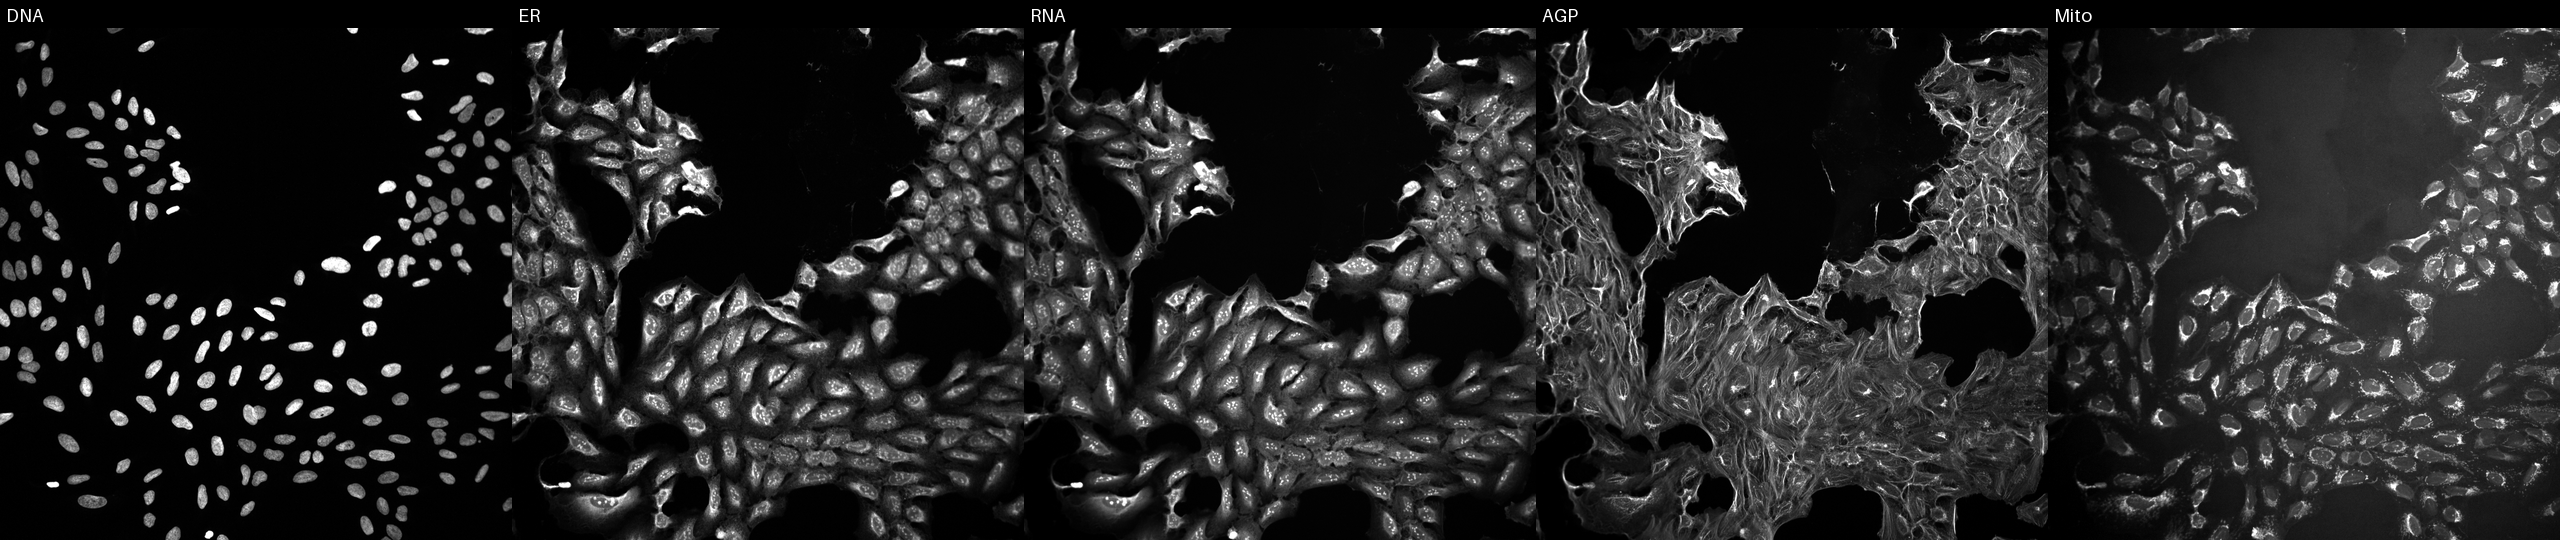
High-content fluorescence microscopy (Cell Painting). Cell line: U2OS. Perturbation: exposed to a small-molecule compound (JUMP id JCP2022_066287). From left to right: DNA (nuclei); ER (endoplasmic reticulum); RNA (nucleoli and cytoplasmic RNA); AGP (actin cytoskeleton, Golgi, and plasma membrane); Mito (mitochondria). Source 10, plate Dest210727-153003, well I24.